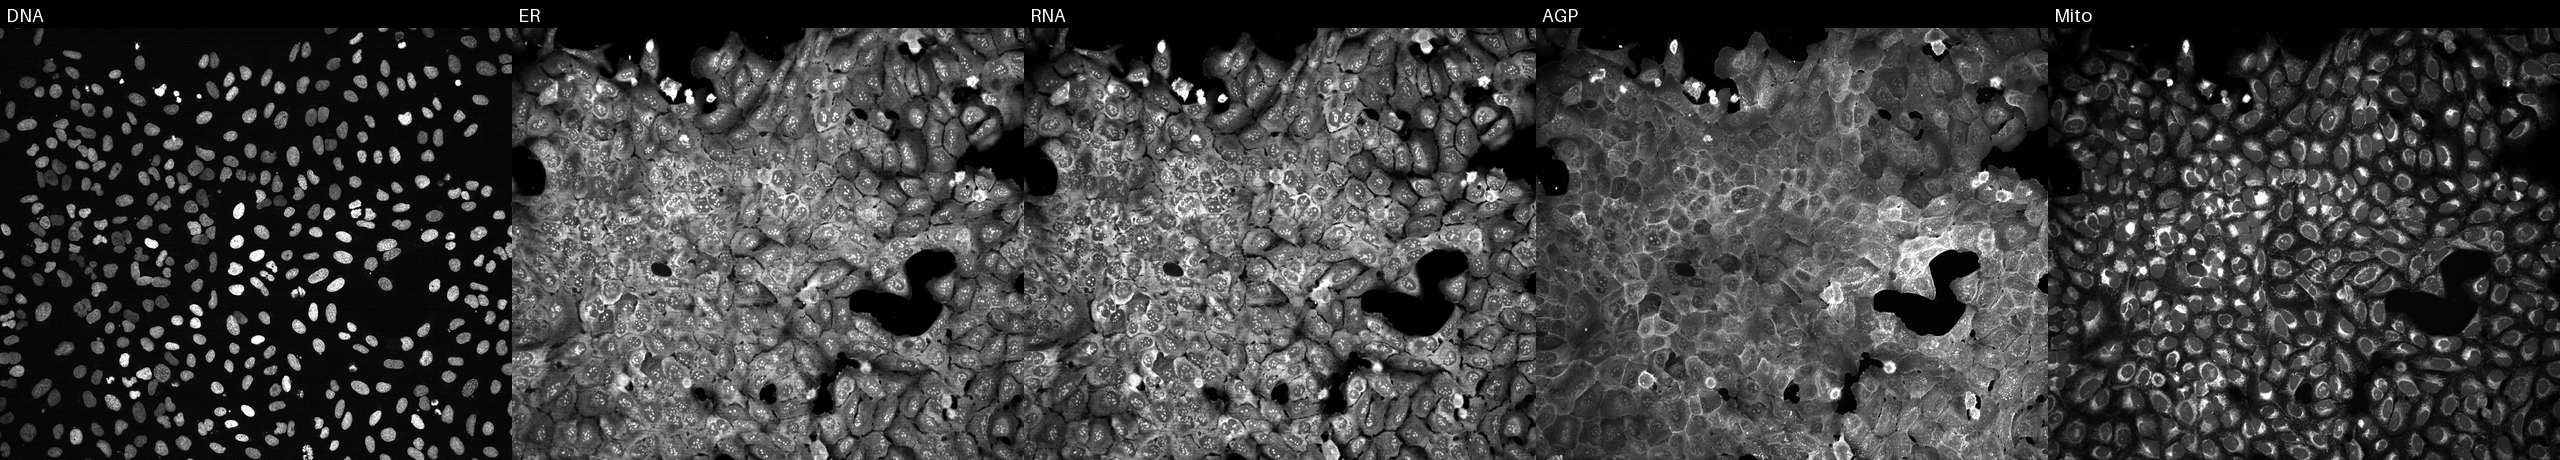
The five panels, left to right, show Hoechst 33342, concanavalin A, SYTO 14, phalloidin and WGA, MitoTracker. U2OS osteosarcoma cells with CTSK knocked out by CRISPR (JUMP id JCP2022_801575). Cell Painting assay, JUMP-CP dataset.